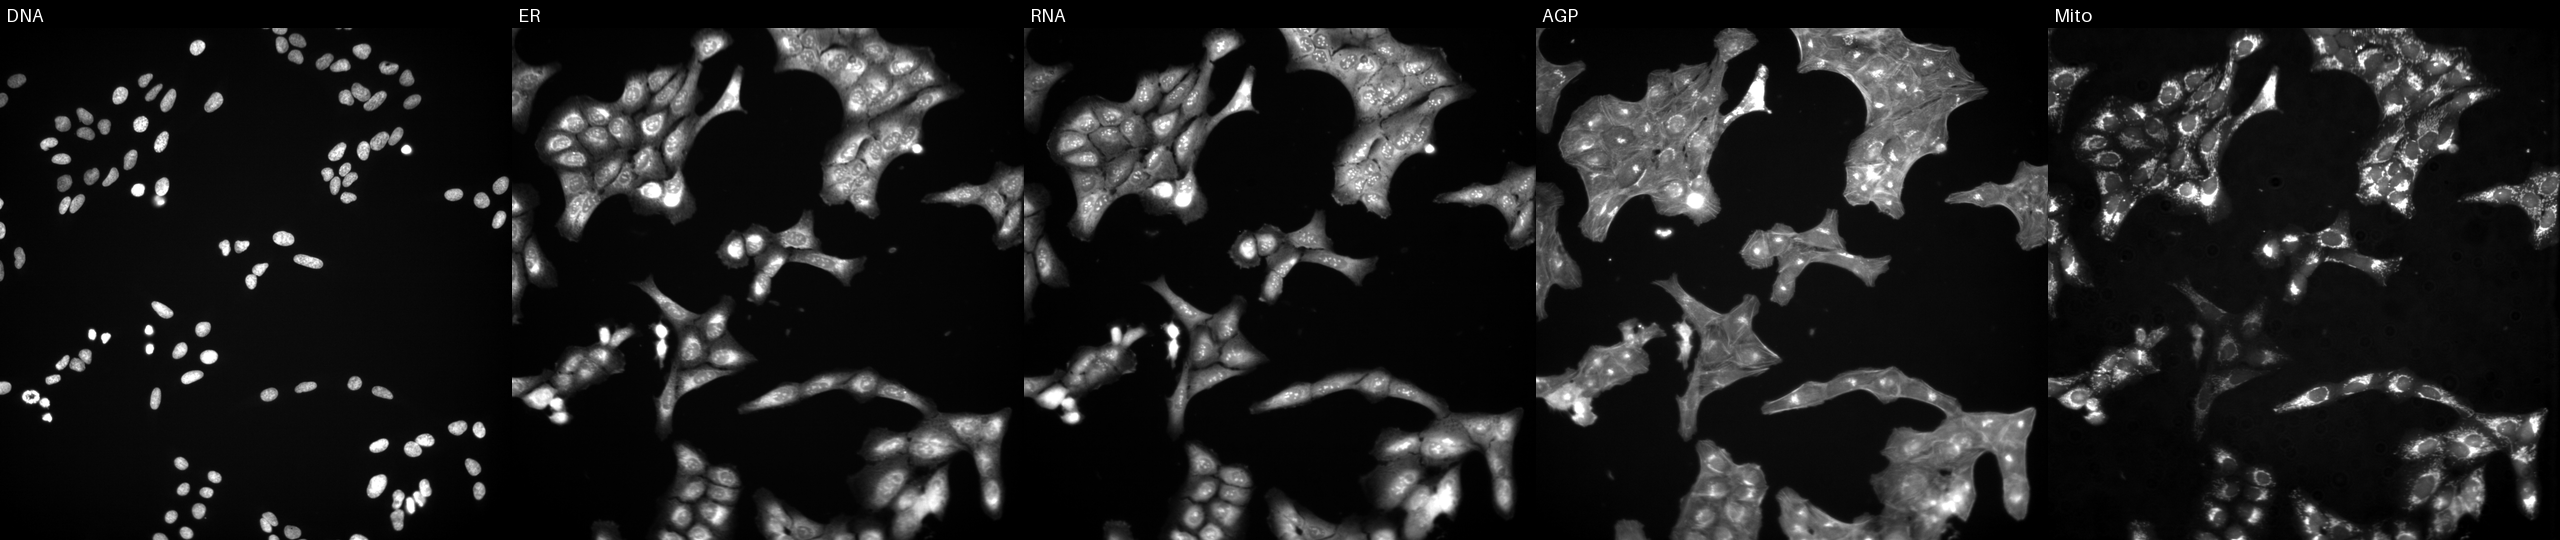
This image strip shows the five Cell Painting channels for a single field of U2OS cells treated with a small-molecule compound (InChIKey HHTWYVDUCLRROQ-UHFFFAOYSA-N). Channels (left→right): DNA, ER, RNA, AGP, and Mito.